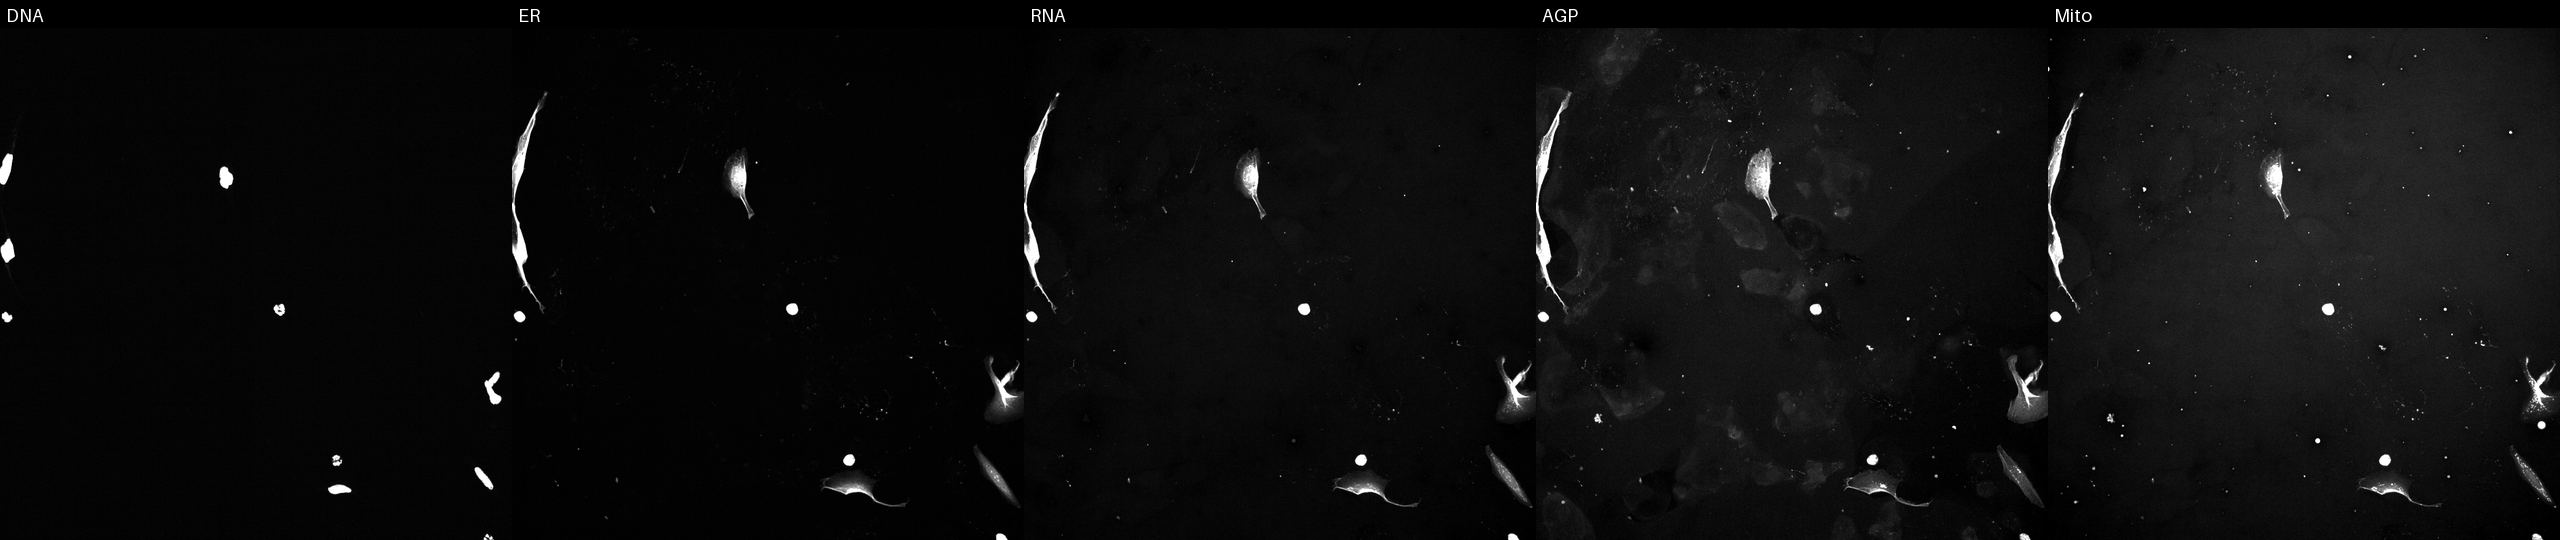
High-content fluorescence microscopy (Cell Painting). Cell line: U2OS. Perturbation: treated with a small-molecule compound [SMILES: COC(=O)CC(O)(CCCC(C)(C)O)C(=O)OC1C(OC)=CC23CCCN2CCc2cc4c(cc2C13)OCO4] (JUMP id JCP2022_033400). The five panels, left to right, show DNA, ER, RNA, AGP, and Mito.